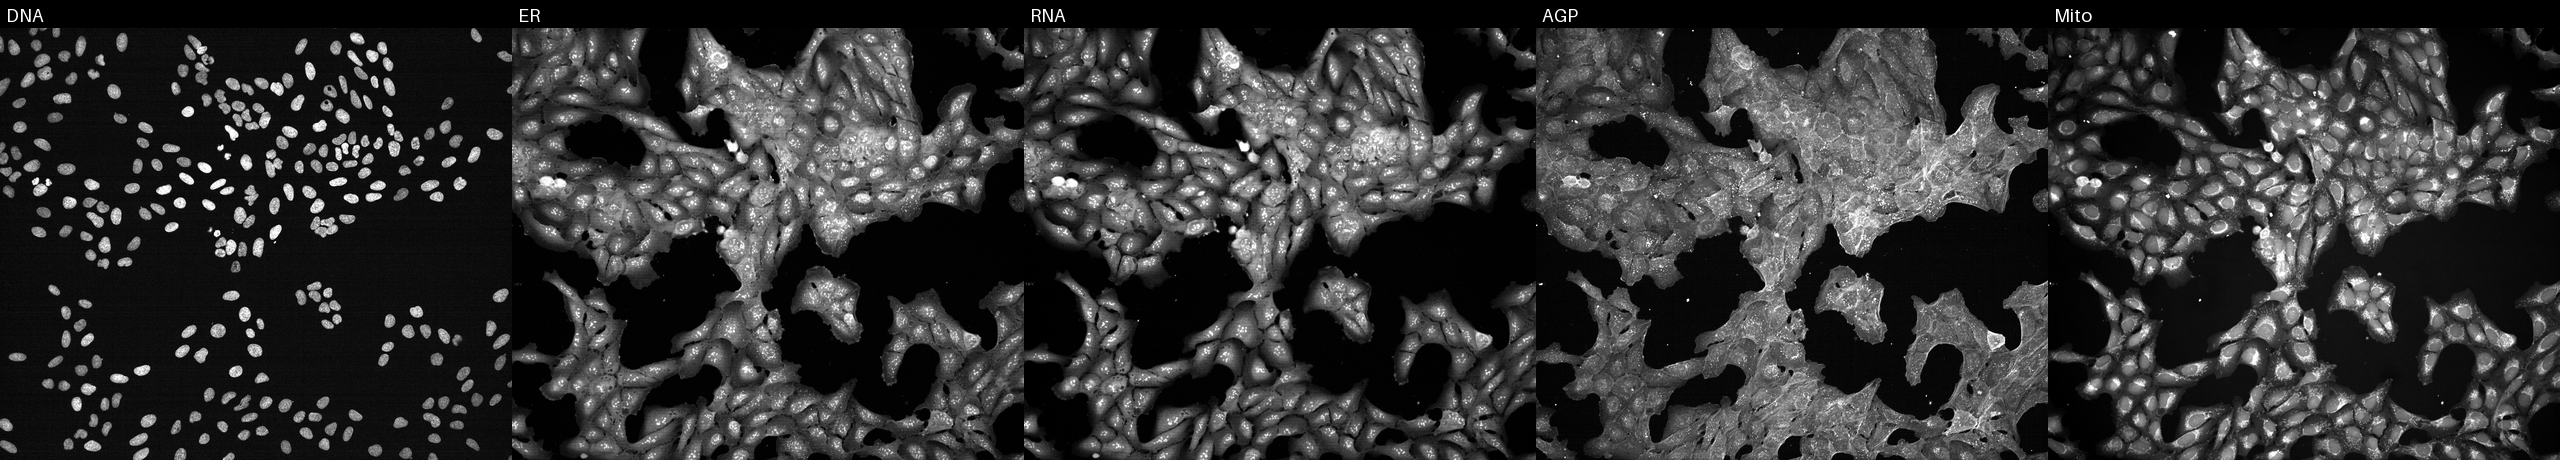
Five-channel Cell Painting image of U2OS cells exposed to a small-molecule compound (InChIKey QNQZWEGMKJBHEM-UHFFFAOYSA-N). Channels (left→right): DNA (nuclei); ER (endoplasmic reticulum); RNA (nucleoli and cytoplasmic RNA); AGP (actin cytoskeleton, Golgi, and plasma membrane); Mito (mitochondria). Source 7, plate CP2-SC1-25, well E17.